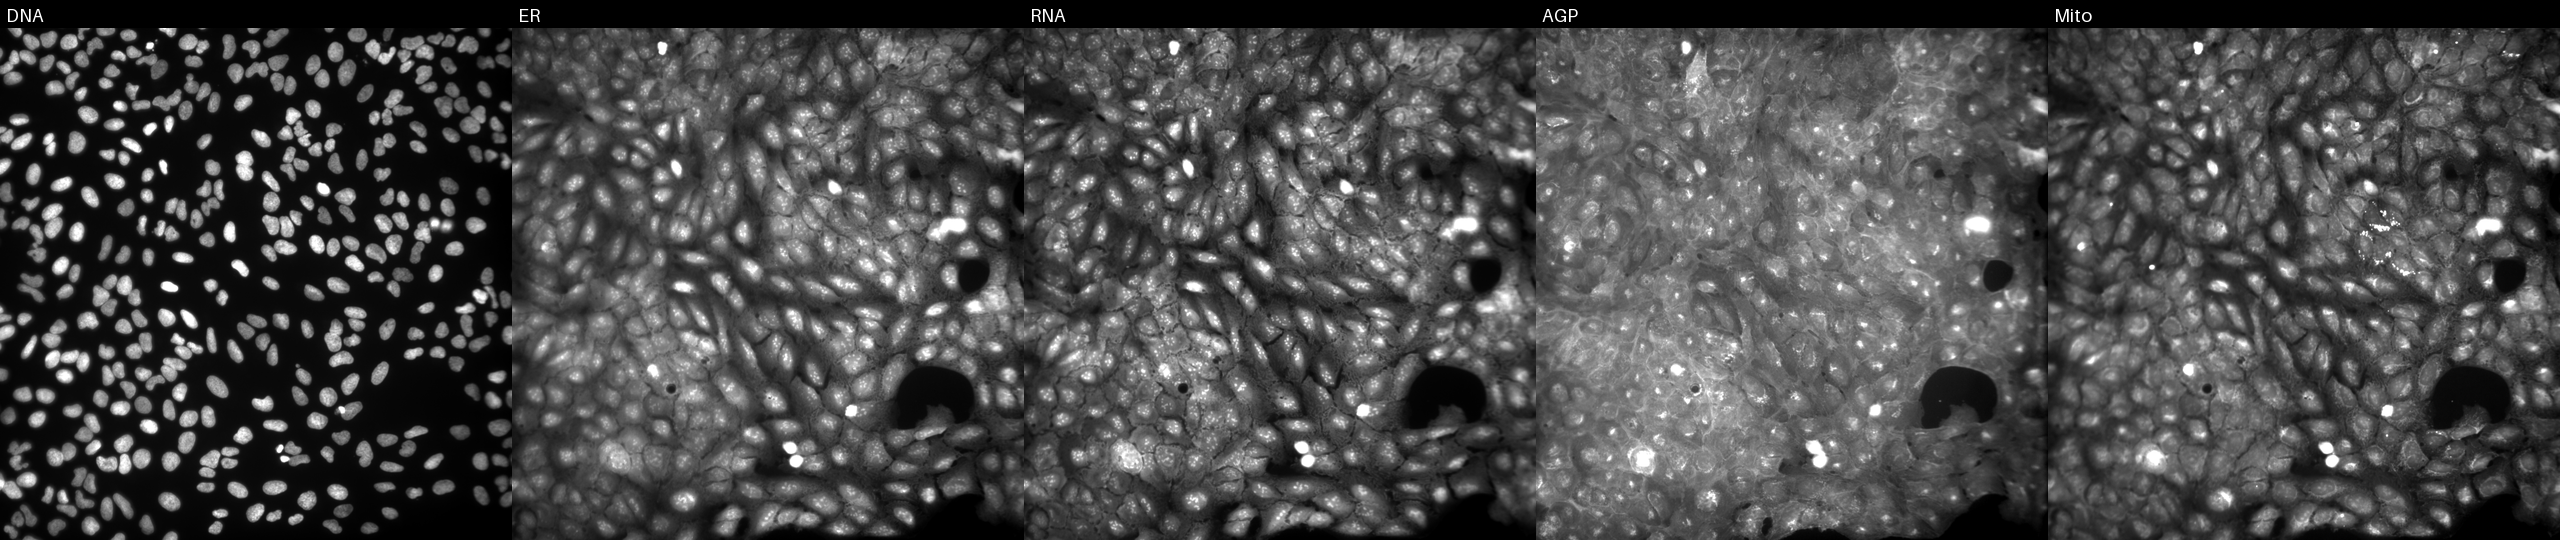
Channels (left→right): DNA, ER, RNA, AGP, and Mito. U2OS osteosarcoma cells treated with a small-molecule compound. Cell Painting assay, JUMP-CP dataset. Source 9, plate GR00003381, well H46.